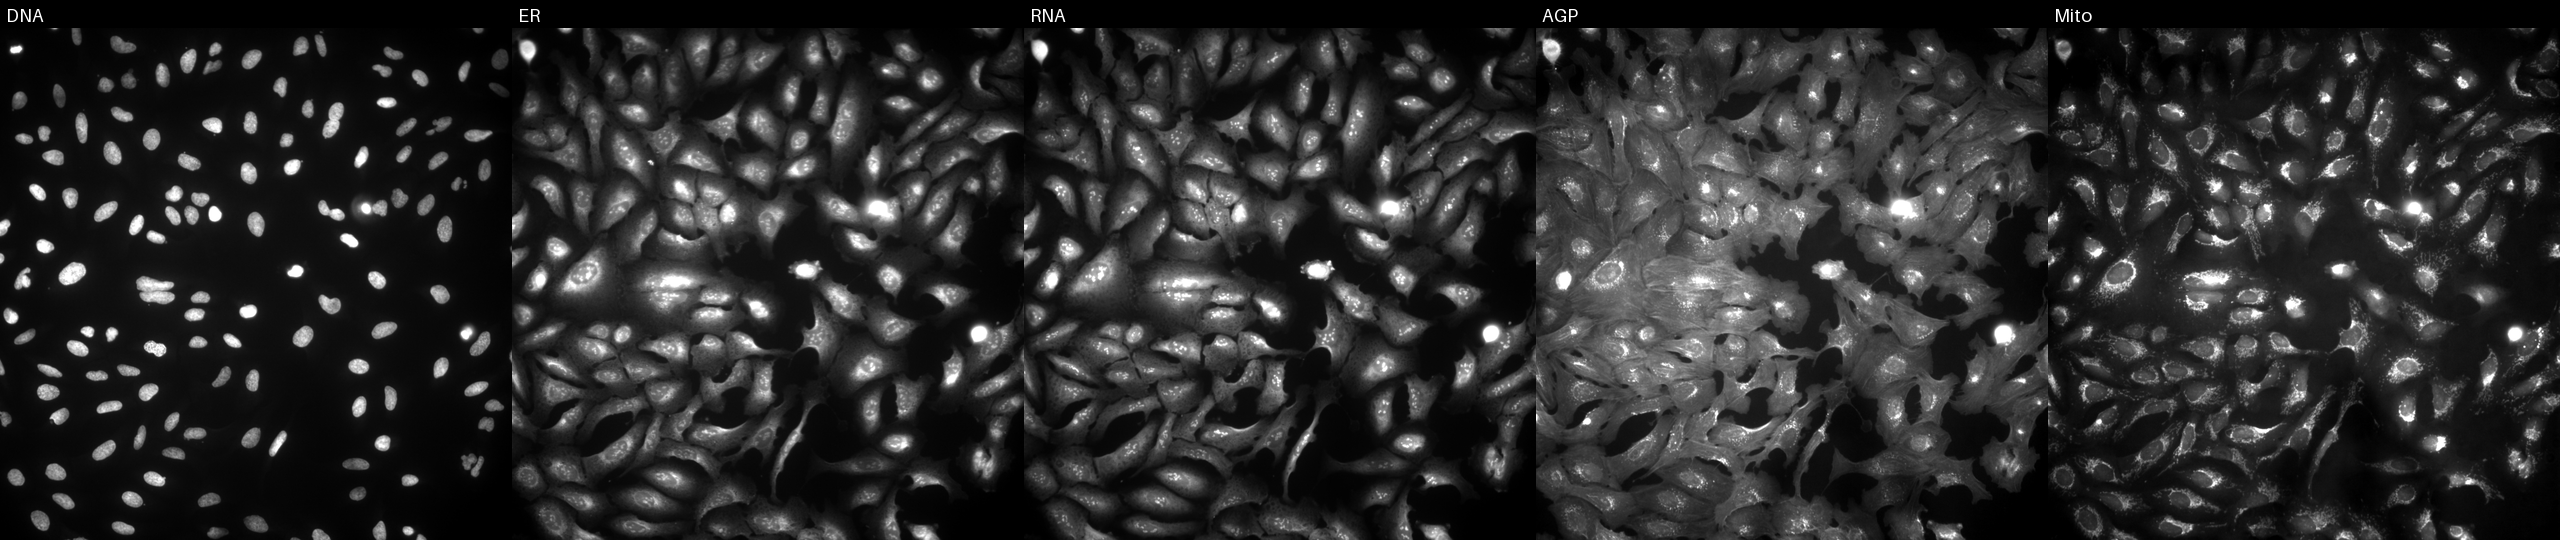
JUMP Cell Painting — ORF plate. U2OS cells with CD200R1 overexpressed (ORF). Channels (left→right): Hoechst 33342, concanavalin A, SYTO 14, phalloidin and WGA, MitoTracker.